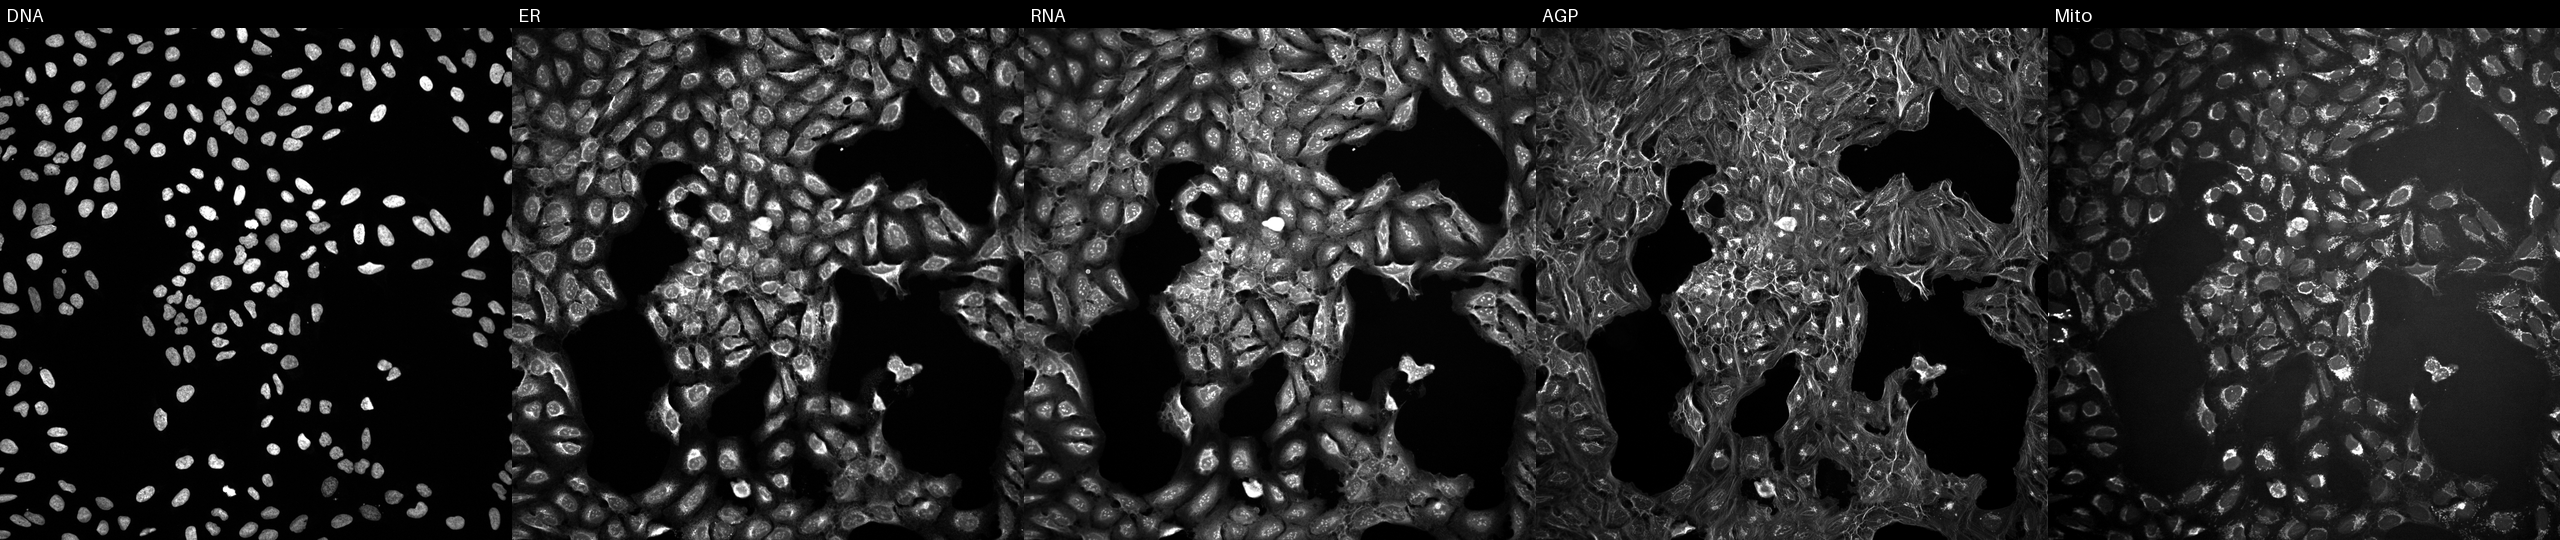
High-content fluorescence microscopy (Cell Painting). Cell line: U2OS. Perturbation: exposed to a small-molecule compound (InChIKey WVZNBBTUZGLGJT-UHFFFAOYSA-N). Channels (left→right): DNA, ER, RNA, AGP, and Mito. Source 10, plate Dest210531-152324, well M14.